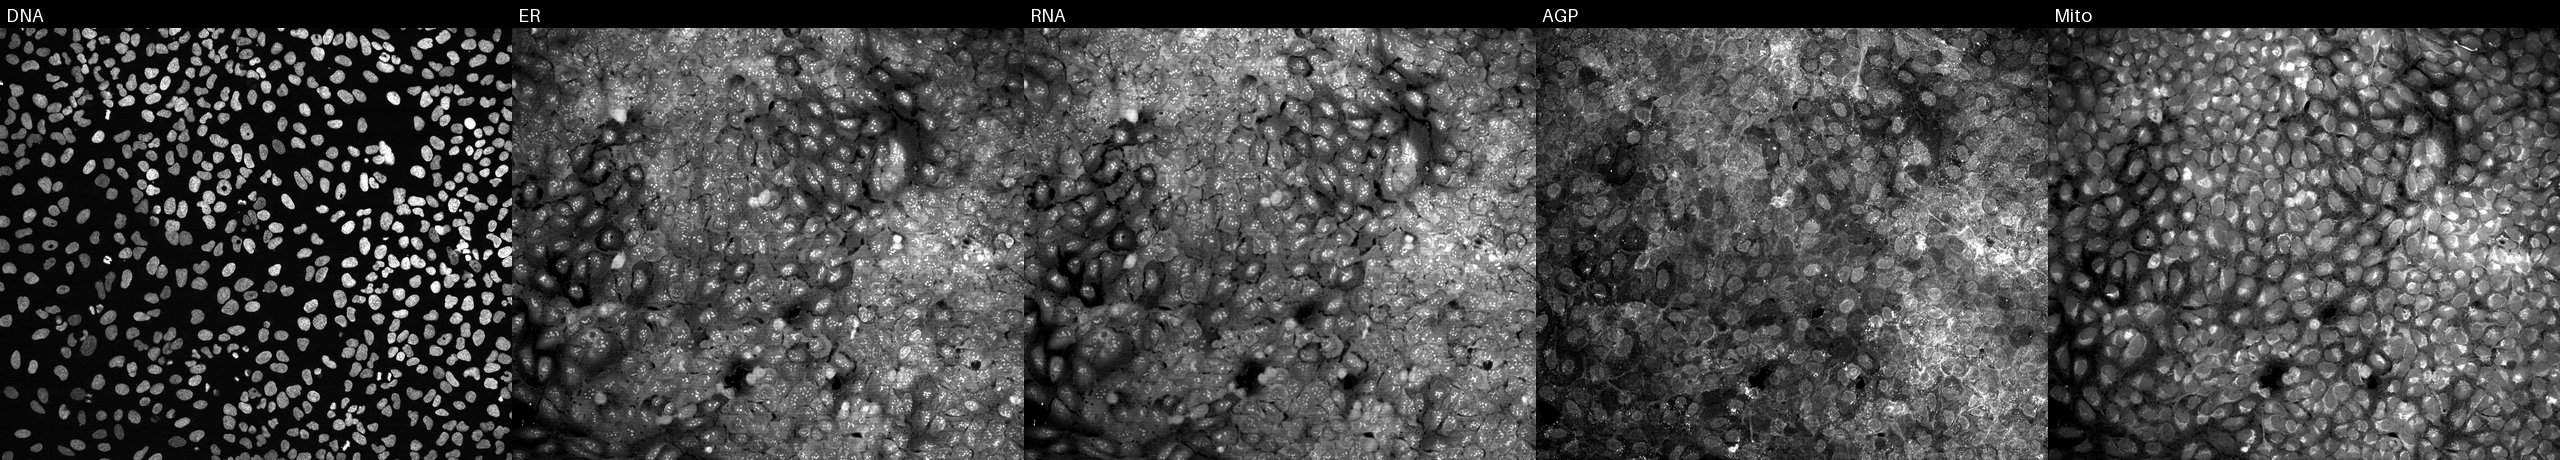
The five panels, left to right, show Hoechst 33342, concanavalin A, SYTO 14, phalloidin and WGA, MitoTracker. U2OS osteosarcoma cells exposed to DMSO alone as a negative control. Cell Painting assay, JUMP-CP dataset.